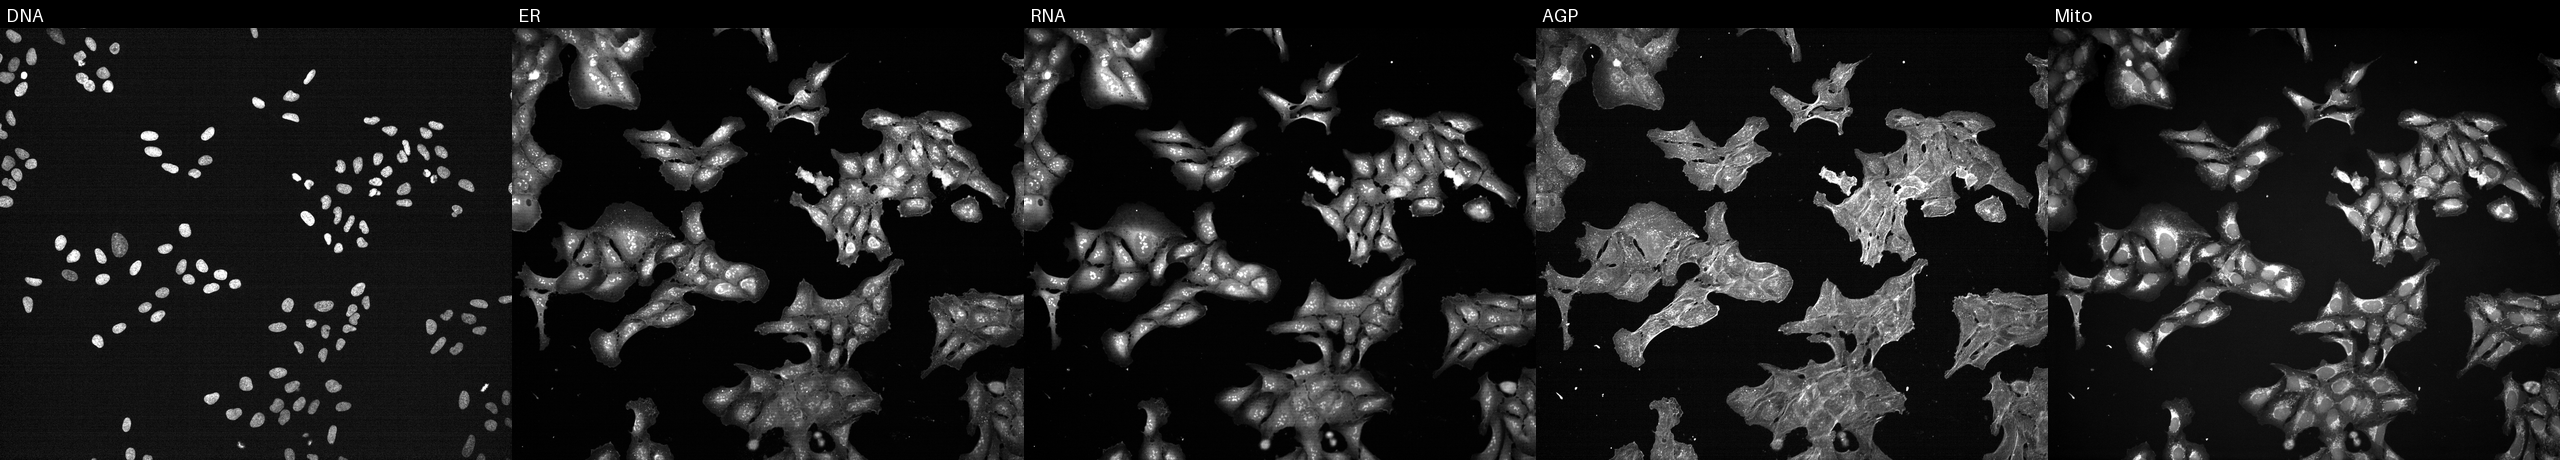
High-content fluorescence microscopy (Cell Painting). Cell line: U2OS. Perturbation: perturbed with a small-molecule compound (InChIKey NLSSUSRERAMBTA-UHFFFAOYSA-N). Channels (left→right): DNA, ER, RNA, AGP, and Mito. Source 7, plate CP2-SC1-25, well O19.